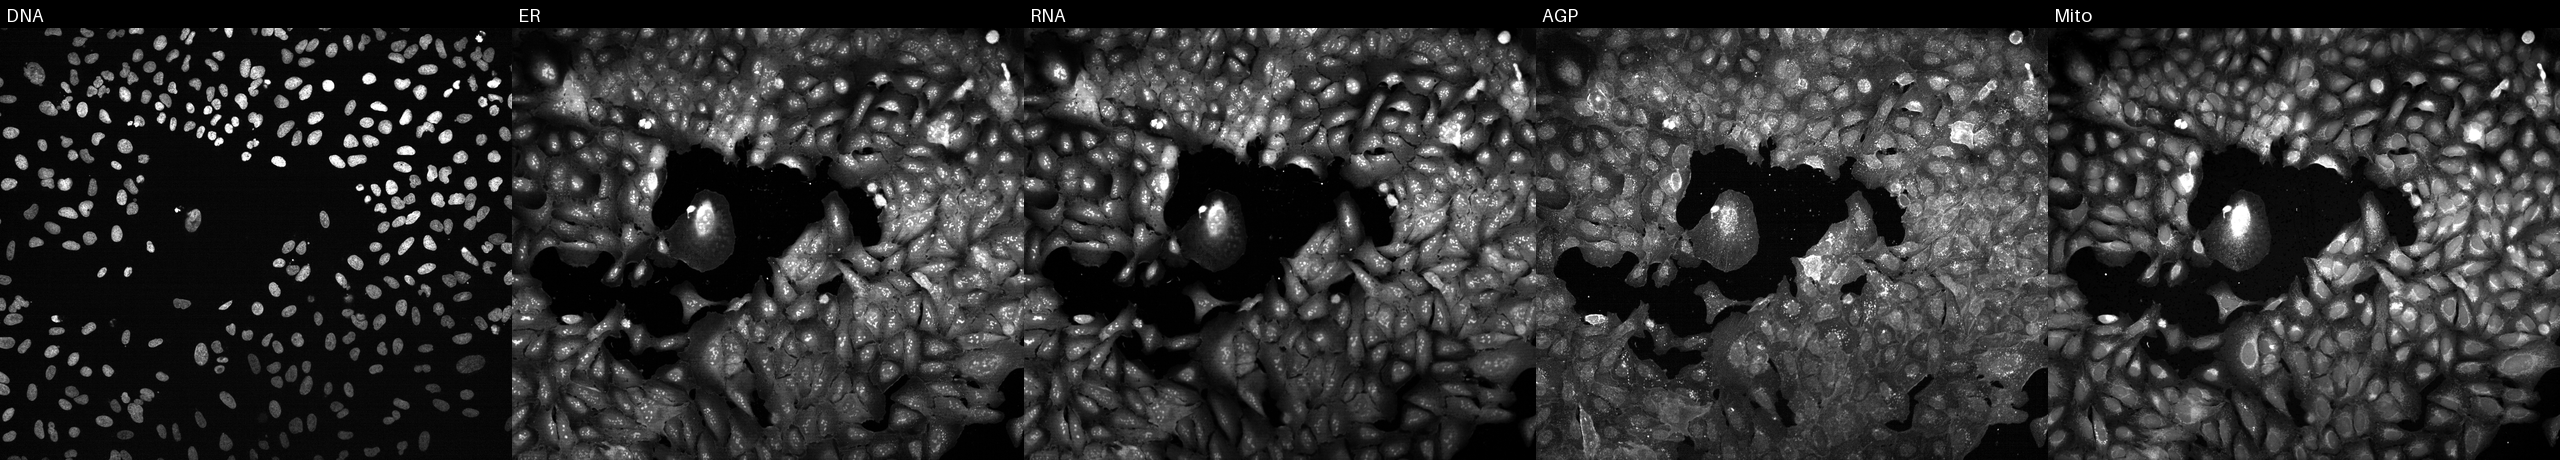
U2OS cells, Cell Painting assay, with POLR3G knocked out by CRISPR. Panels show, left to right, DNA (nuclei); ER (endoplasmic reticulum); RNA (nucleoli and cytoplasmic RNA); AGP (actin cytoskeleton, Golgi, and plasma membrane); Mito (mitochondria). Each panel is percentile-stretched 16-bit fluorescence.